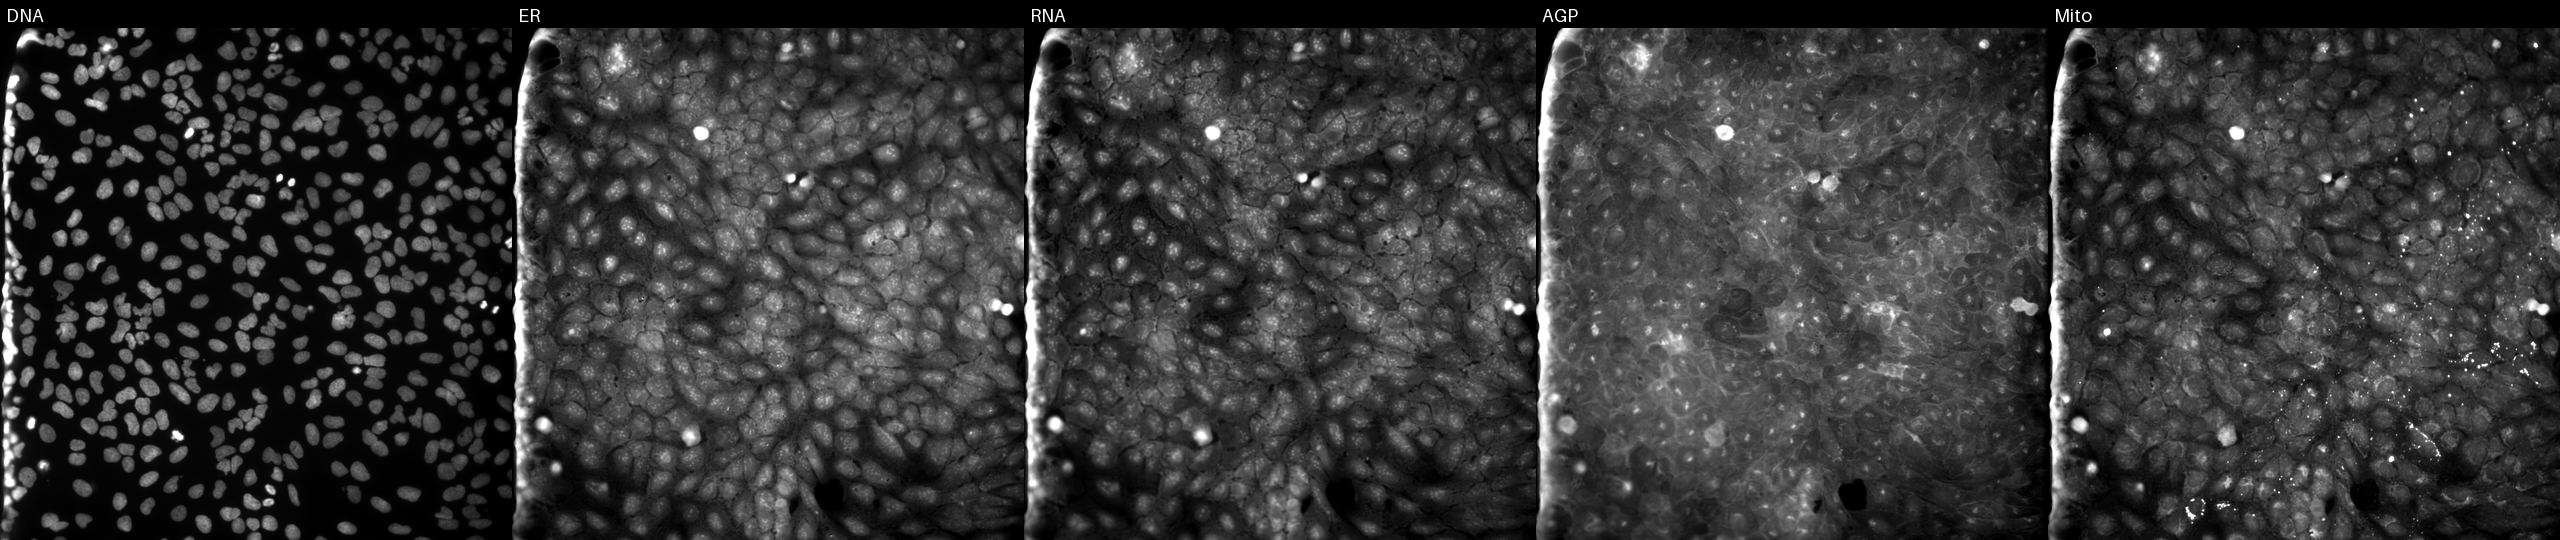
High-content fluorescence microscopy (Cell Painting). Cell line: U2OS. Perturbation: perturbed with a small-molecule compound (InChIKey GSJBGNFGONTCAS-UHFFFAOYSA-N) [SMILES: CC(=O)c1cnc2c(-c3cccc(Br)c3)cnn2c1C]. The five panels, left to right, show Hoechst 33342, concanavalin A, SYTO 14, phalloidin and WGA, MitoTracker.